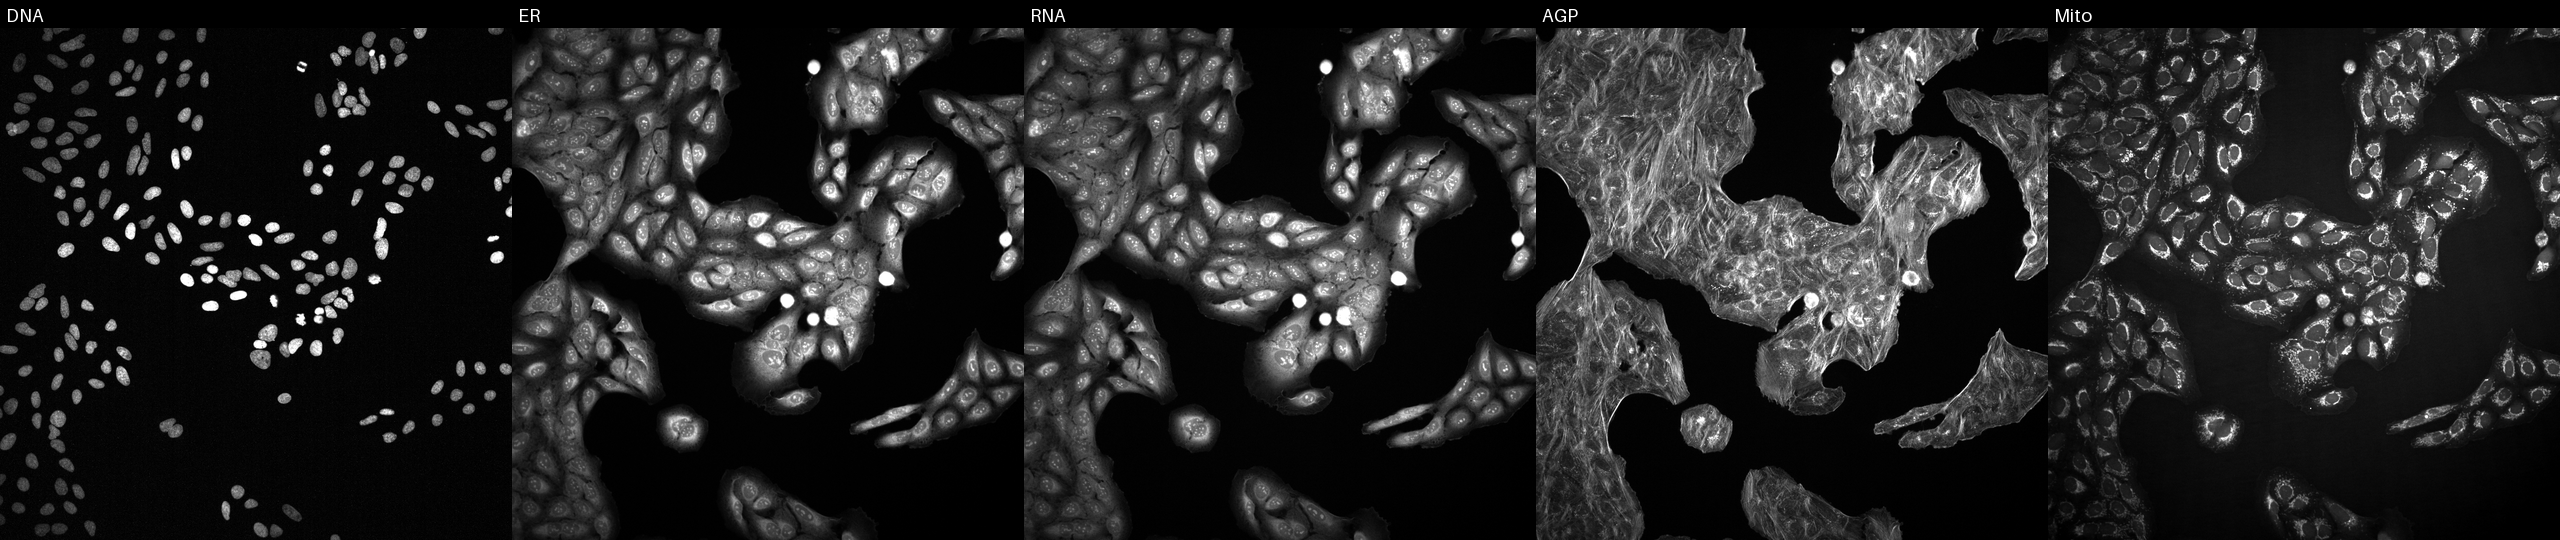
Five-channel Cell Painting image of U2OS cells treated with a small-molecule compound (InChIKey DHMTURDWPRKSOA-UHFFFAOYSA-N). Channels (left→right): DNA (nuclei); ER (endoplasmic reticulum); RNA (nucleoli and cytoplasmic RNA); AGP (actin cytoskeleton, Golgi, and plasma membrane); Mito (mitochondria).